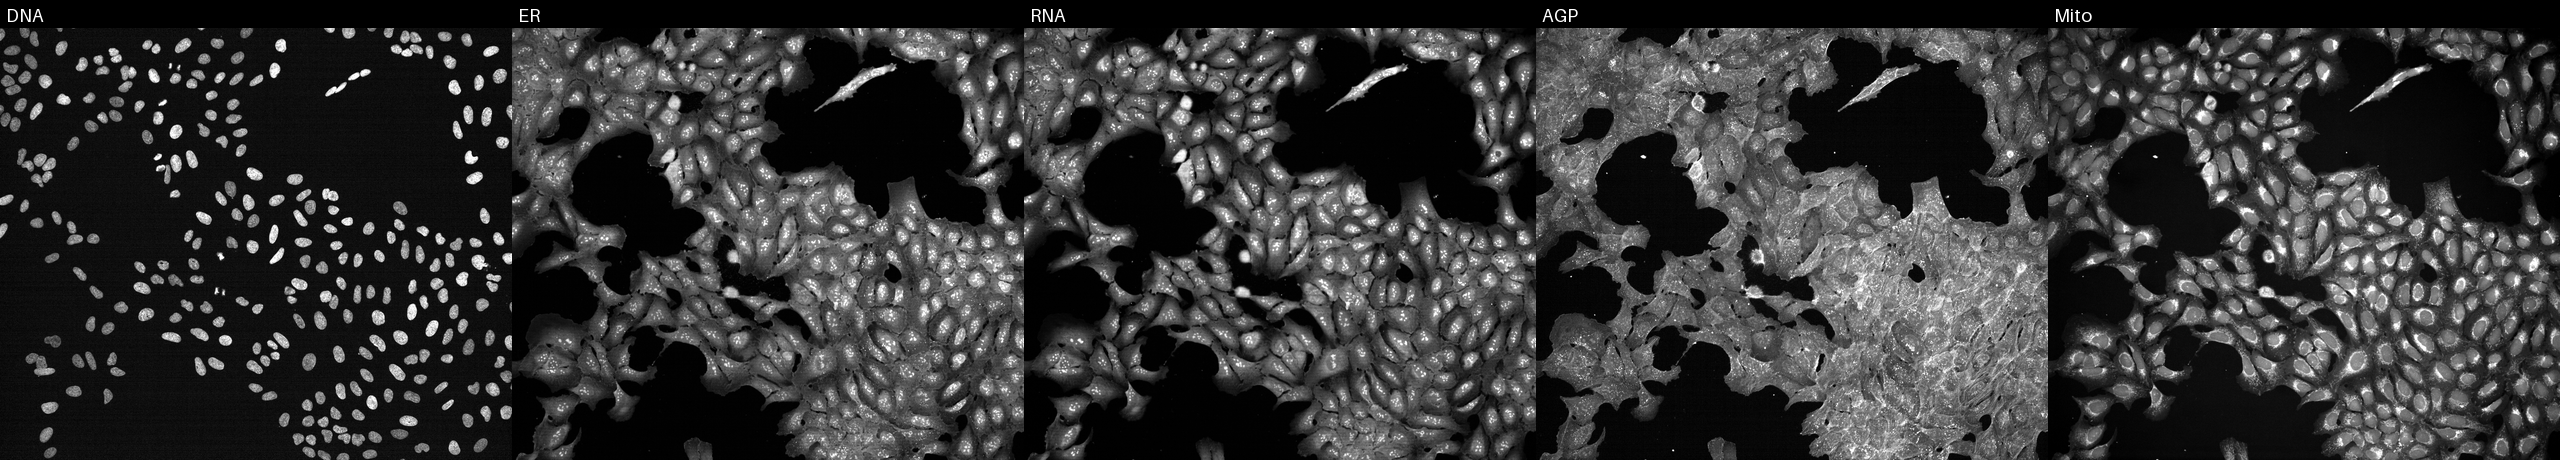
High-content fluorescence microscopy (Cell Painting). Cell line: U2OS. Perturbation: exposed to a small-molecule compound (InChIKey PFHDWRIVDDIFRP-UHFFFAOYSA-N) (JUMP id JCP2022_068238). Channels (left→right): DNA, ER, RNA, AGP, and Mito.